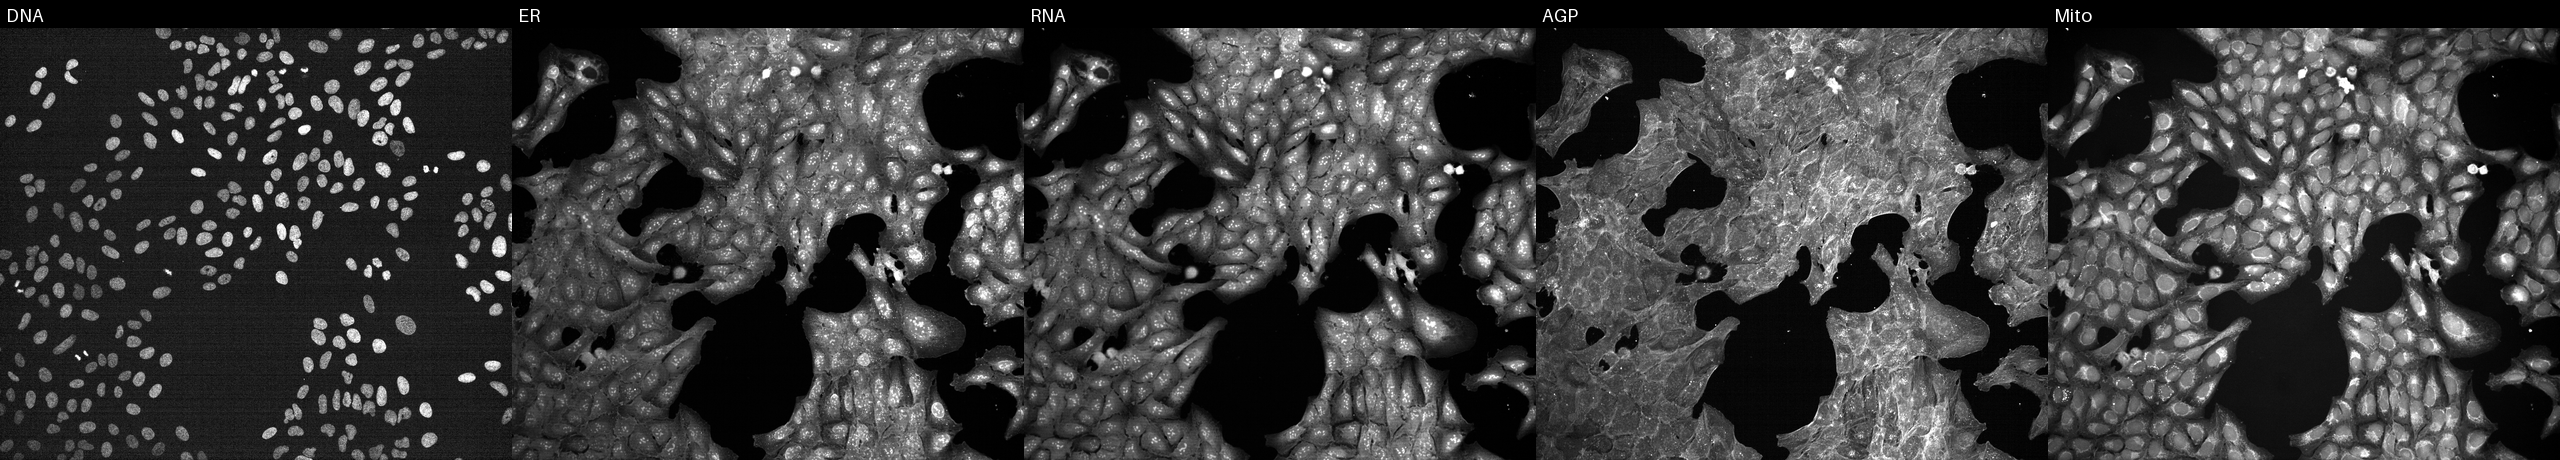
This image strip shows the five Cell Painting channels for a single field of U2OS cells perturbed with a small-molecule compound (InChIKey WDENQIQQYWYTPO-UHFFFAOYSA-N). Channels (left→right): DNA (nuclei); ER (endoplasmic reticulum); RNA (nucleoli and cytoplasmic RNA); AGP (actin cytoskeleton, Golgi, and plasma membrane); Mito (mitochondria).